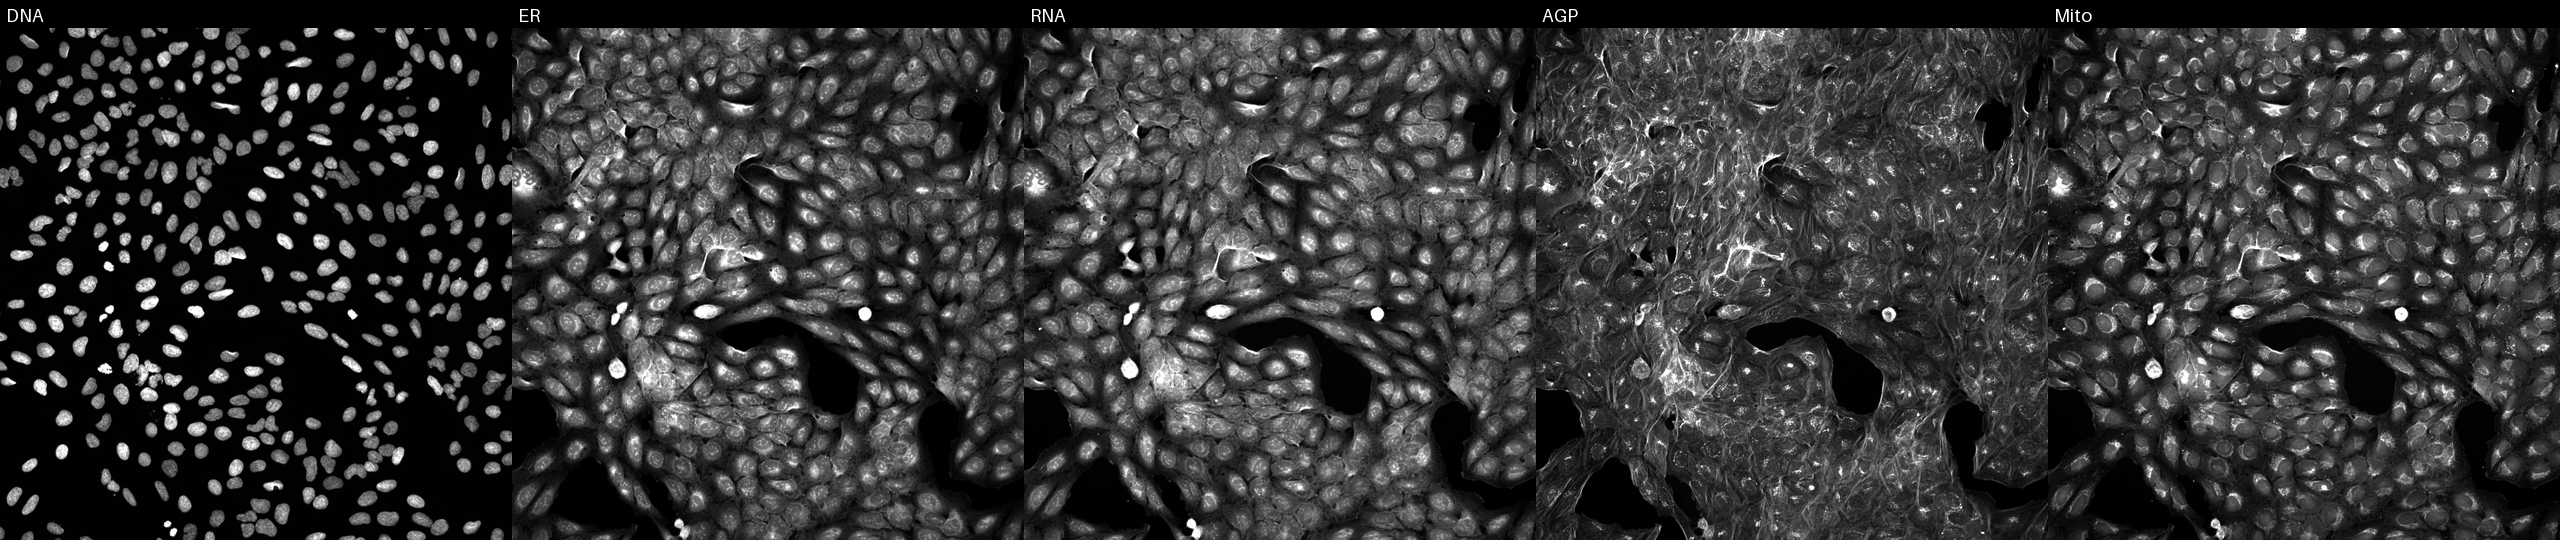
Five-channel Cell Painting image of U2OS cells treated with a small-molecule compound (InChIKey GGOLUESNMONCNU-UHFFFAOYSA-N). The five panels, left to right, show Hoechst 33342, concanavalin A, SYTO 14, phalloidin and WGA, MitoTracker. Source 5, plate APTJUM106, well J04.